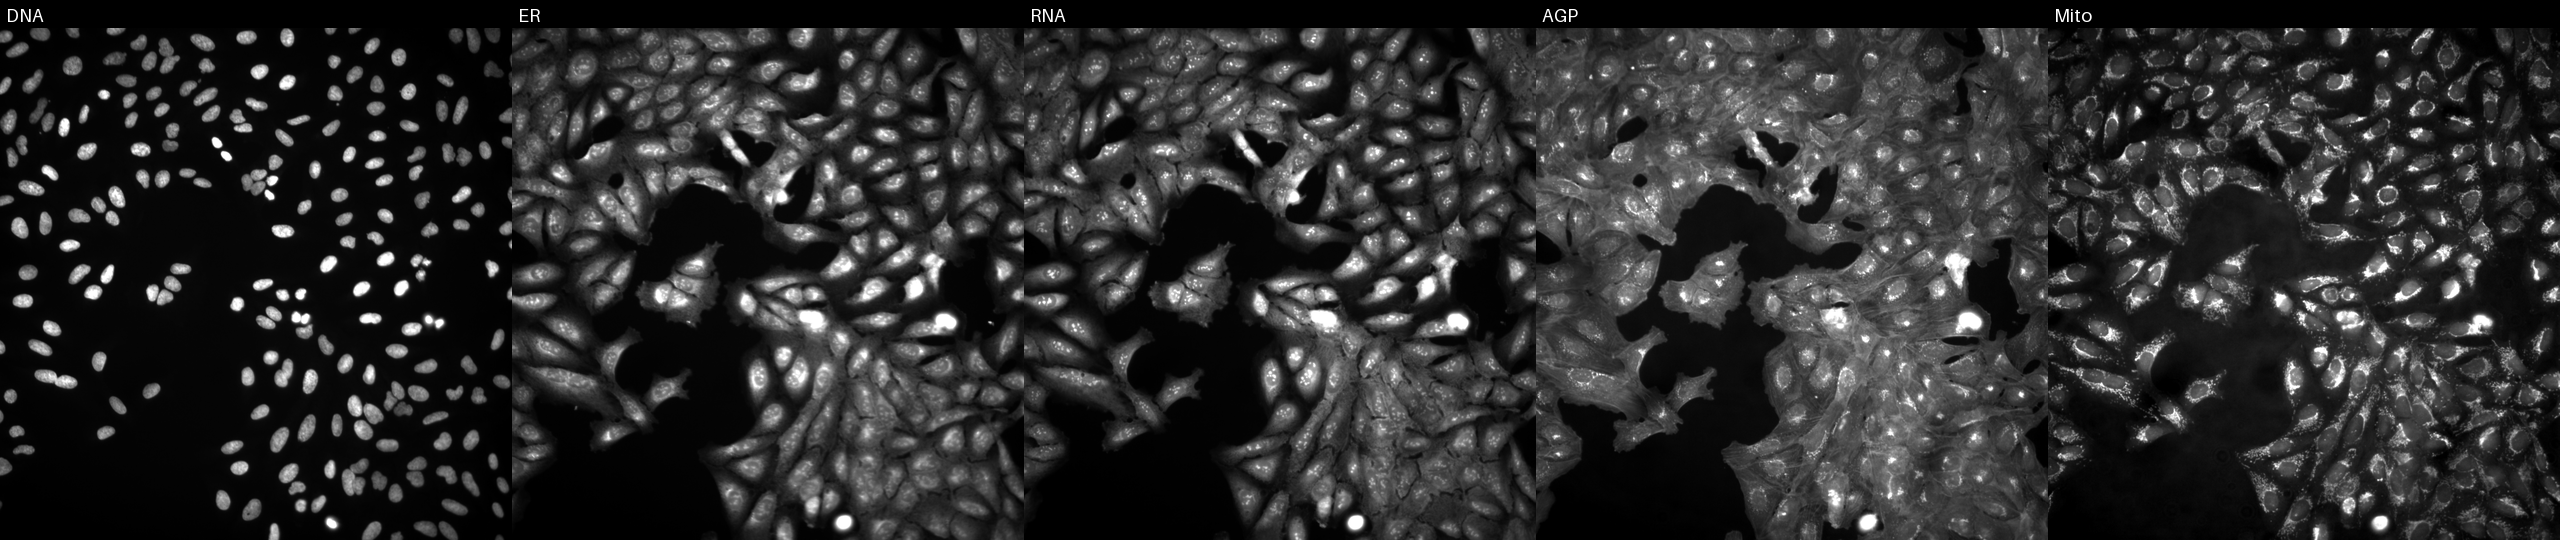
High-content fluorescence microscopy (Cell Painting). Cell line: U2OS. Perturbation: untreated (empty-well control) (JUMP id JCP2022_999999). Channels (left→right): DNA, ER, RNA, AGP, and Mito.